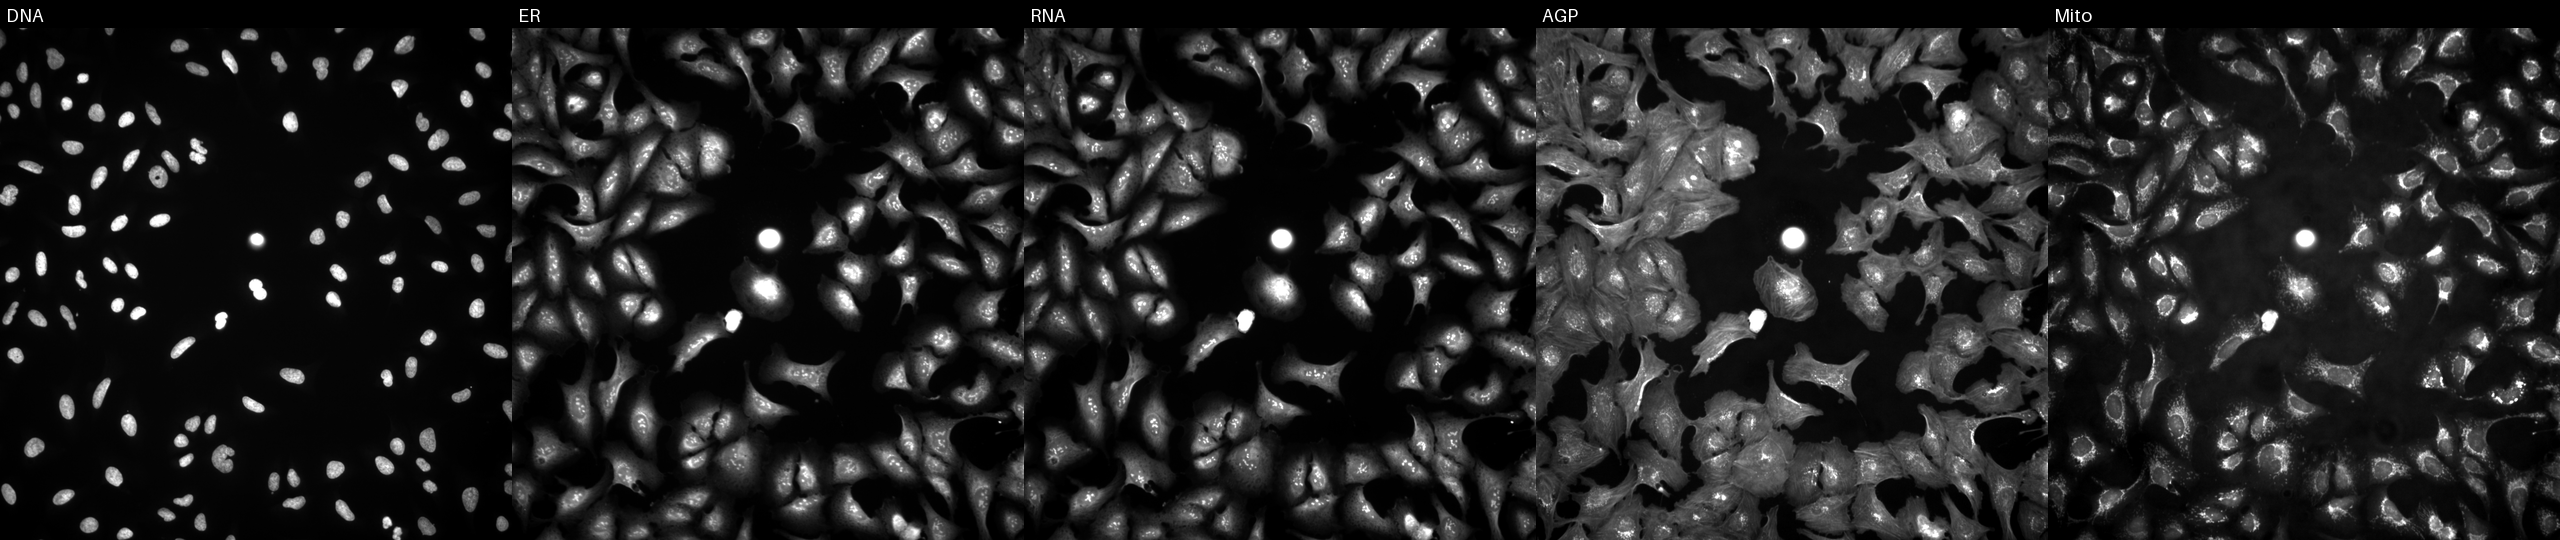
Five-channel Cell Painting image of U2OS cells expressing HcRed (ORF negative control). Panels show, left to right, DNA (nuclei); ER (endoplasmic reticulum); RNA (nucleoli and cytoplasmic RNA); AGP (actin cytoskeleton, Golgi, and plasma membrane); Mito (mitochondria). Source 4, plate BR00124784, well O06.